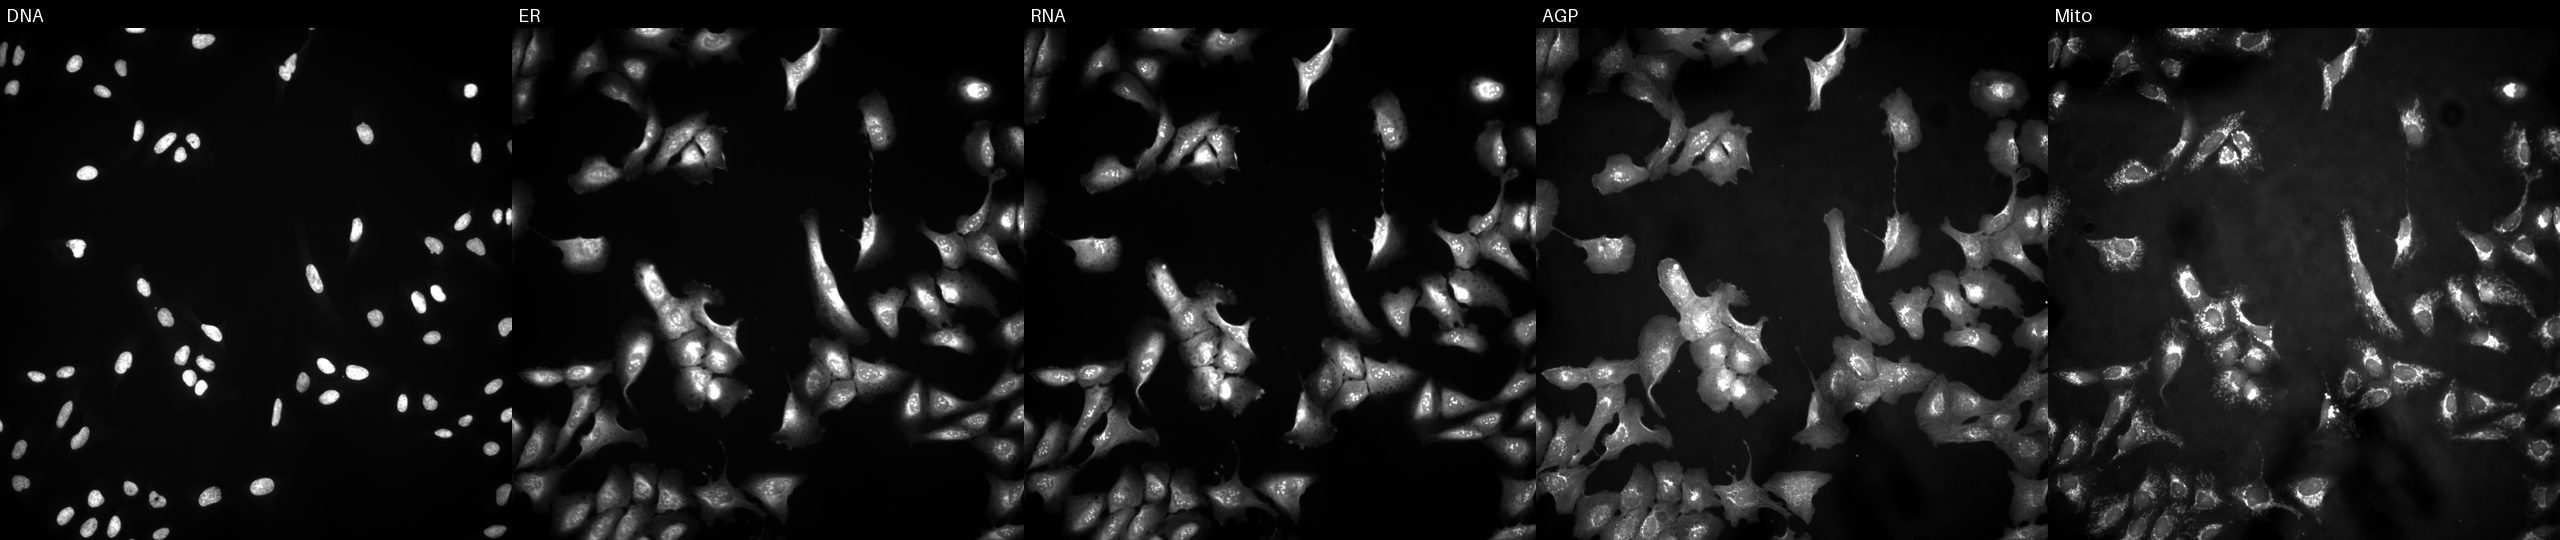
This image strip shows the five Cell Painting channels for a single field of U2OS cells overexpressing SH3YL1 via ORF transduction. Channels (left→right): DNA (nuclei); ER (endoplasmic reticulum); RNA (nucleoli and cytoplasmic RNA); AGP (actin cytoskeleton, Golgi, and plasma membrane); Mito (mitochondria).